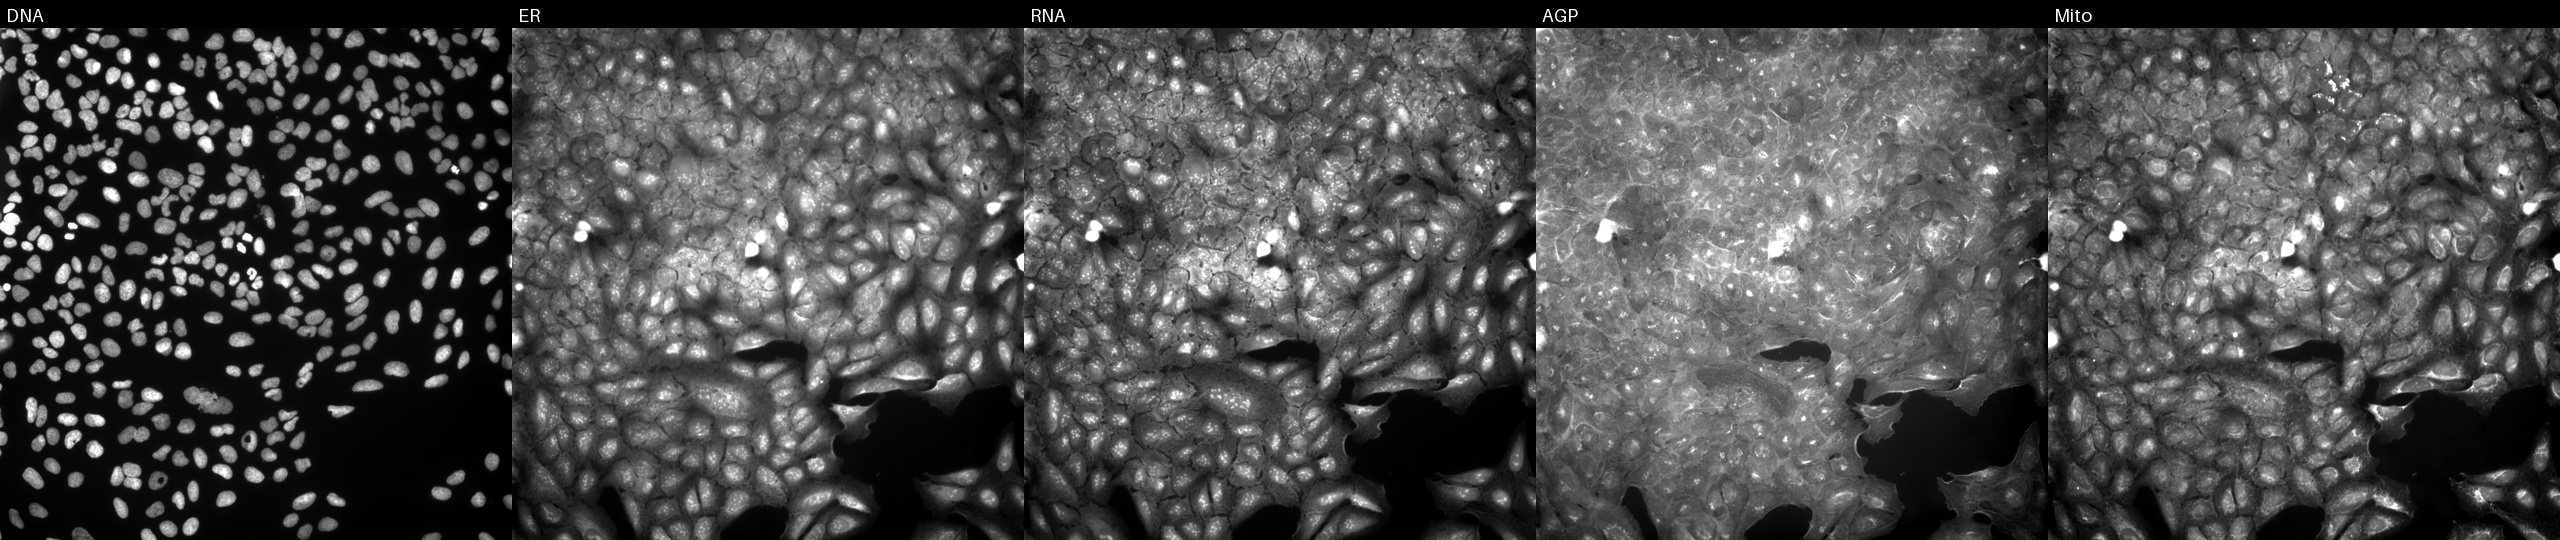
This image strip shows the five Cell Painting channels for a single field of U2OS cells exposed to a small-molecule compound (InChIKey CMTMTLVIGYPLGJ-UHFFFAOYSA-N) (JUMP id JCP2022_012157). Panels show, left to right, DNA, ER, RNA, AGP, and Mito. Source 9, plate GR00003381, well O16.